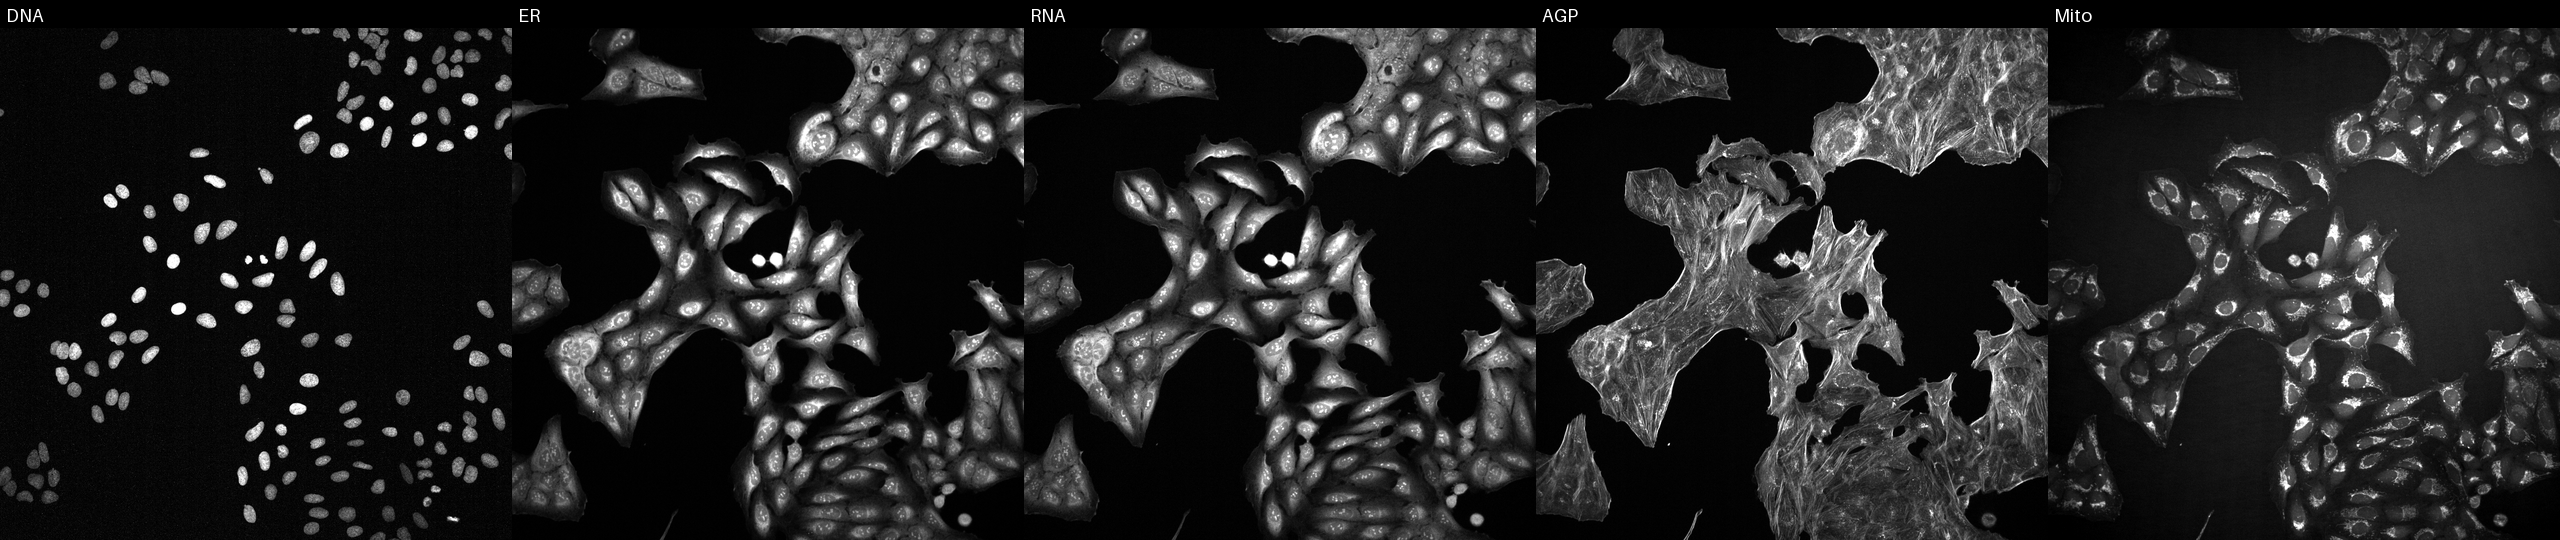
Channels (left→right): Hoechst 33342, concanavalin A, SYTO 14, phalloidin and WGA, MitoTracker. U2OS osteosarcoma cells exposed to a small-molecule compound. Cell Painting assay, JUMP-CP dataset. Source 2, plate 1053599503, well C07.